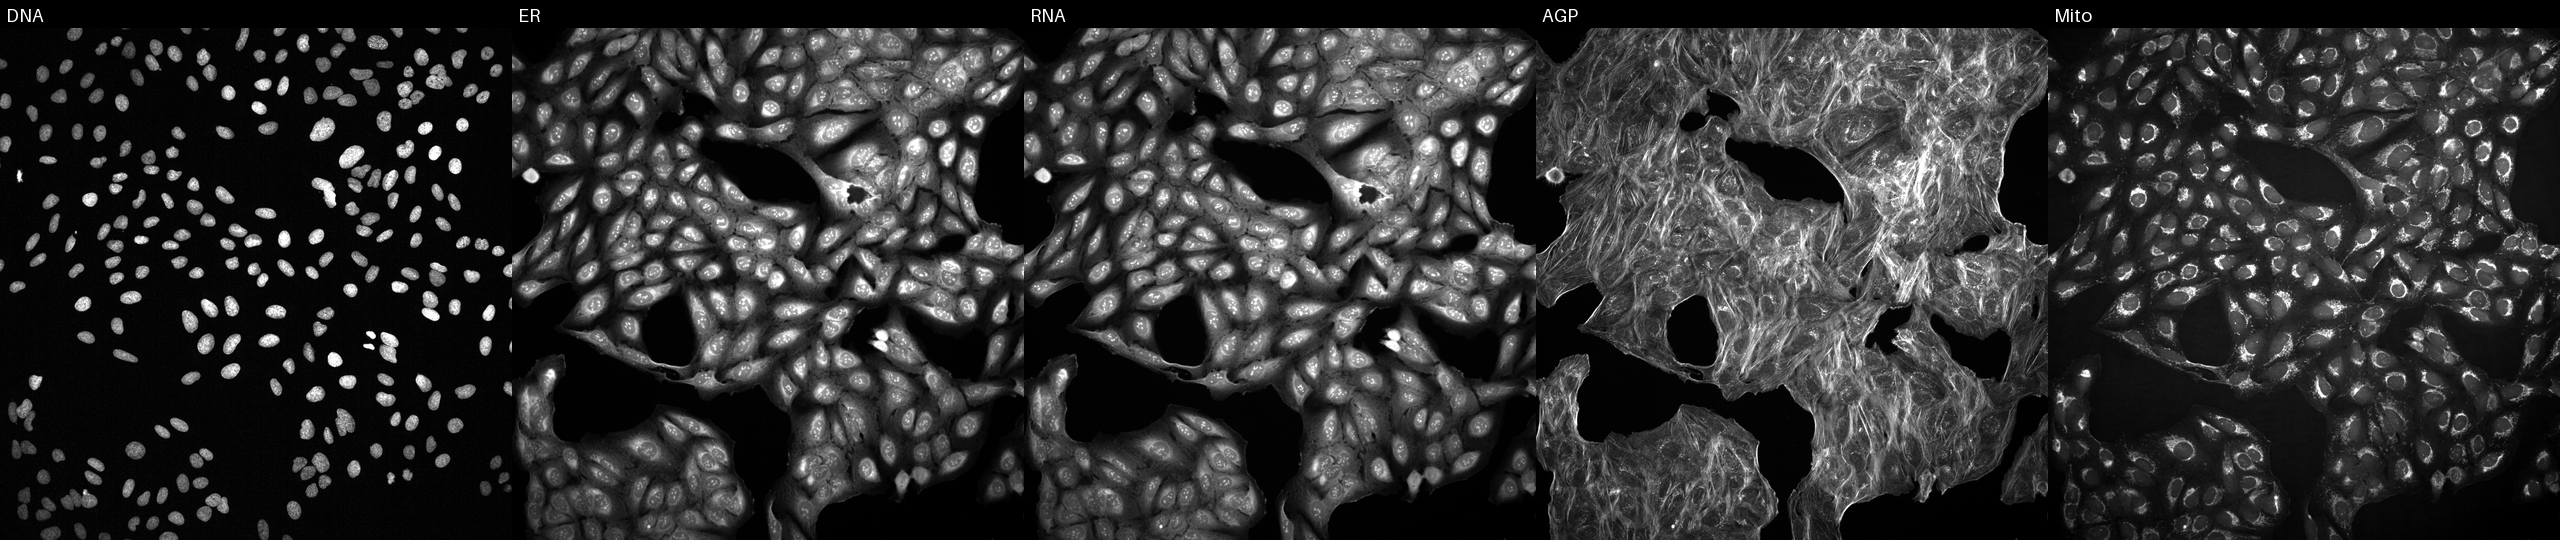
Five-channel Cell Painting image of U2OS cells perturbed with a small-molecule compound (InChIKey YFXOUTYVPCSYTR-UHFFFAOYSA-N) (JUMP id JCP2022_108185). From left to right: DNA (nuclei); ER (endoplasmic reticulum); RNA (nucleoli and cytoplasmic RNA); AGP (actin cytoskeleton, Golgi, and plasma membrane); Mito (mitochondria).